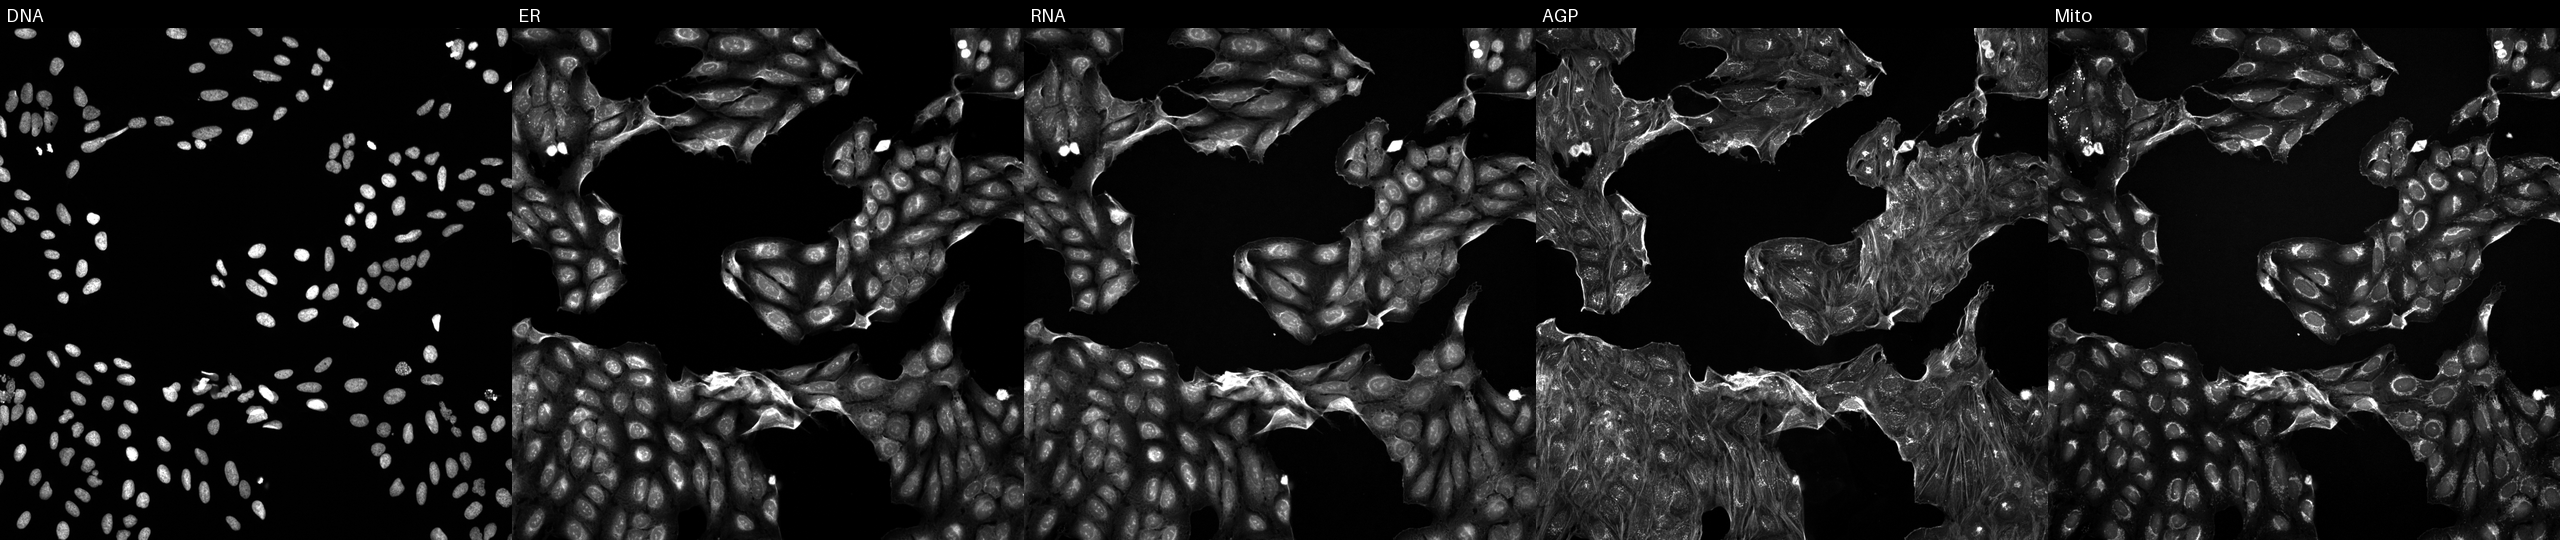
Five-channel Cell Painting image of U2OS cells exposed to a small-molecule compound (InChIKey GCUCIFQCGJIRNT-UHFFFAOYSA-N). From left to right: Hoechst 33342, concanavalin A, SYTO 14, phalloidin and WGA, MitoTracker.